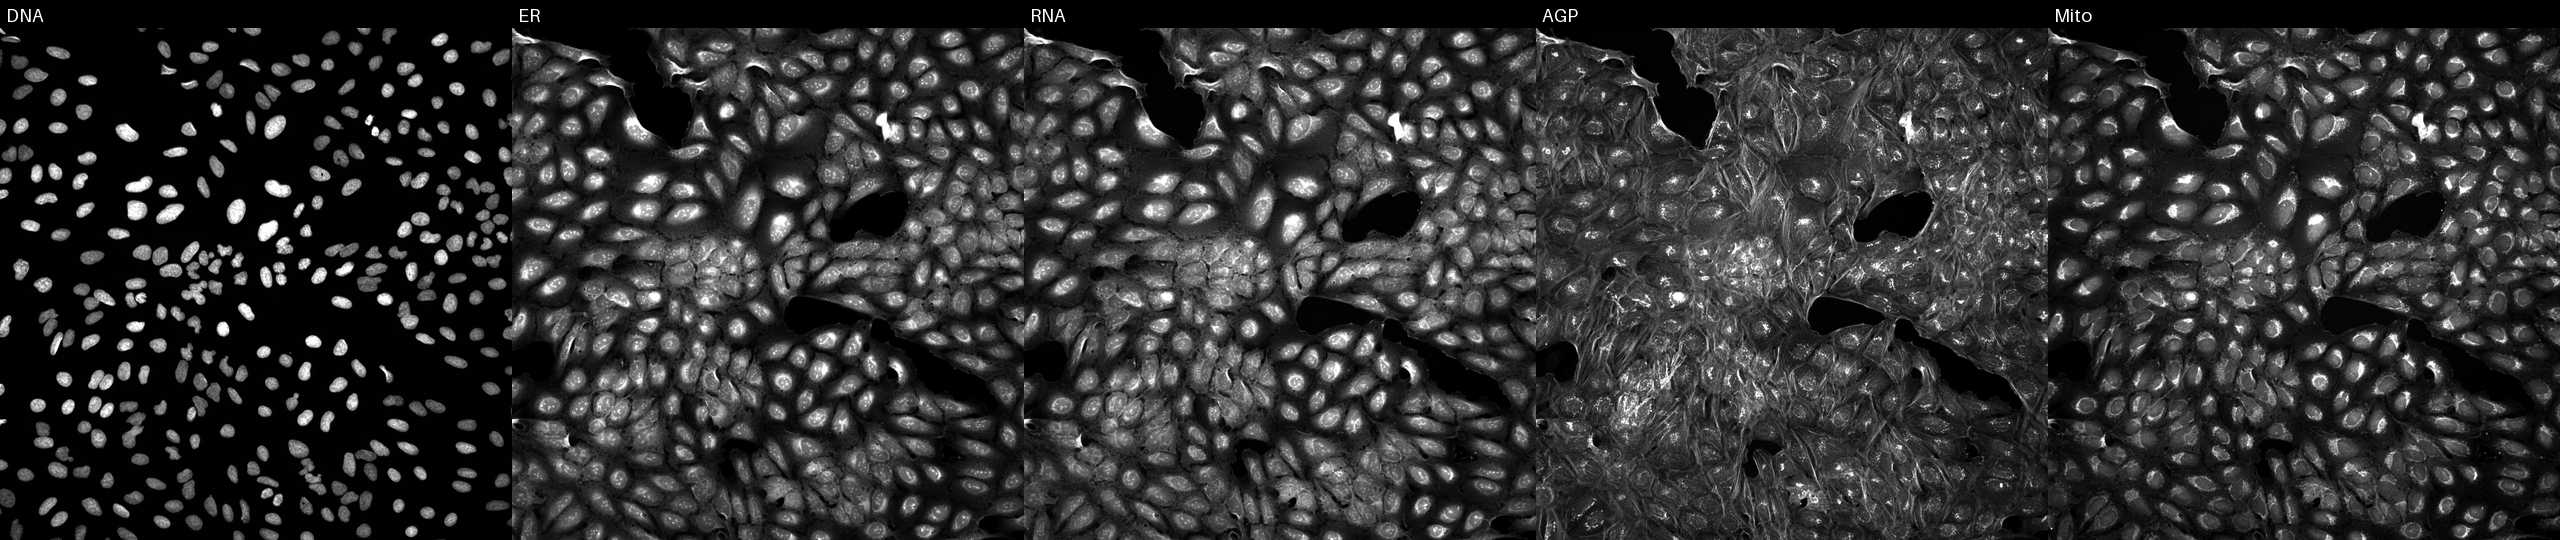
Five-channel Cell Painting image of U2OS cells treated with a small-molecule compound (InChIKey ZVAJVEFQQGHABQ-UHFFFAOYSA-N) [SMILES: CN1C2CCC1CN(C(=O)Nc1ccc(-c3cc[nH]n3)cc1)CC2]. From left to right: Hoechst 33342, concanavalin A, SYTO 14, phalloidin and WGA, MitoTracker.